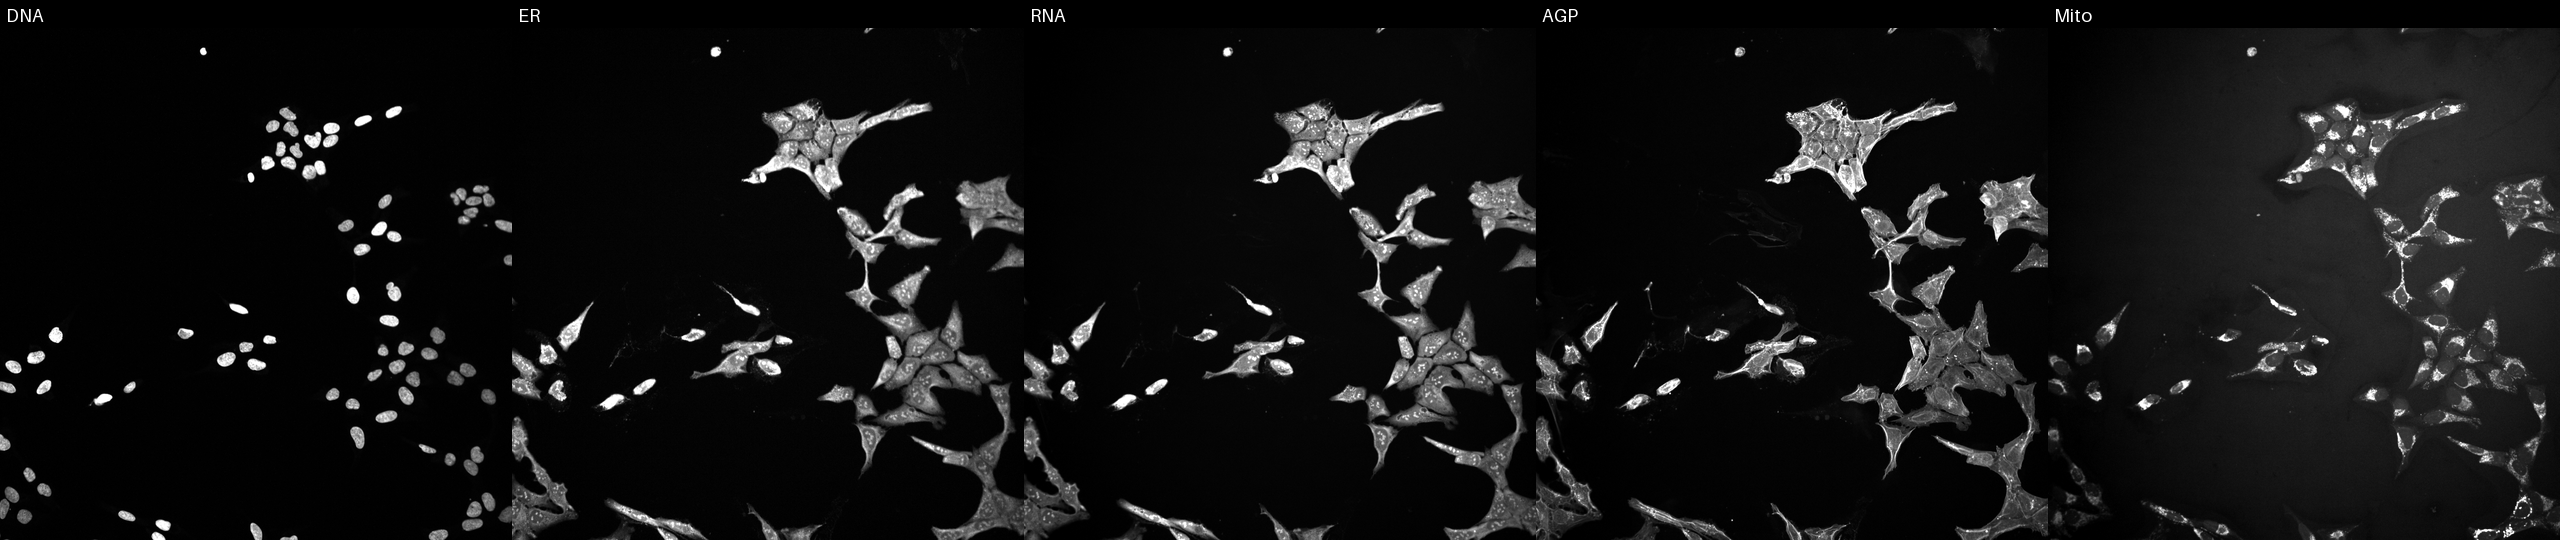
Five-channel Cell Painting image of U2OS cells exposed to a small-molecule compound (InChIKey SDXKOTQBFNENTH-UHFFFAOYSA-N). Panels show, left to right, DNA, ER, RNA, AGP, and Mito.